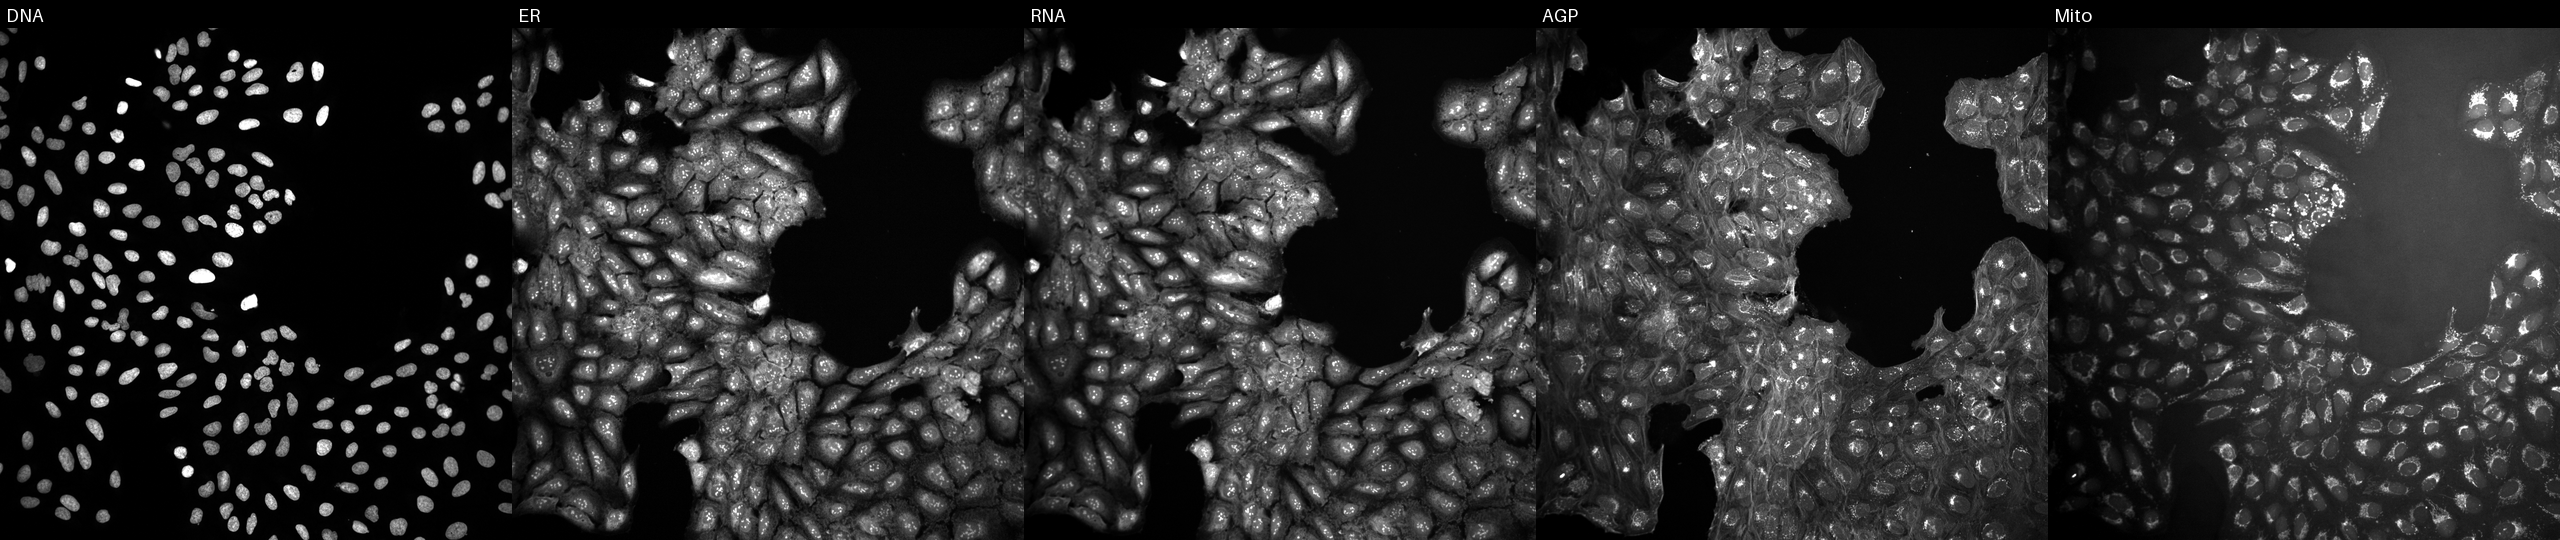
The five panels, left to right, show Hoechst 33342, concanavalin A, SYTO 14, phalloidin and WGA, MitoTracker. U2OS osteosarcoma cells untreated (empty-well control). Cell Painting assay, JUMP-CP dataset. Source 10, plate Dest210531-152149, well H20.